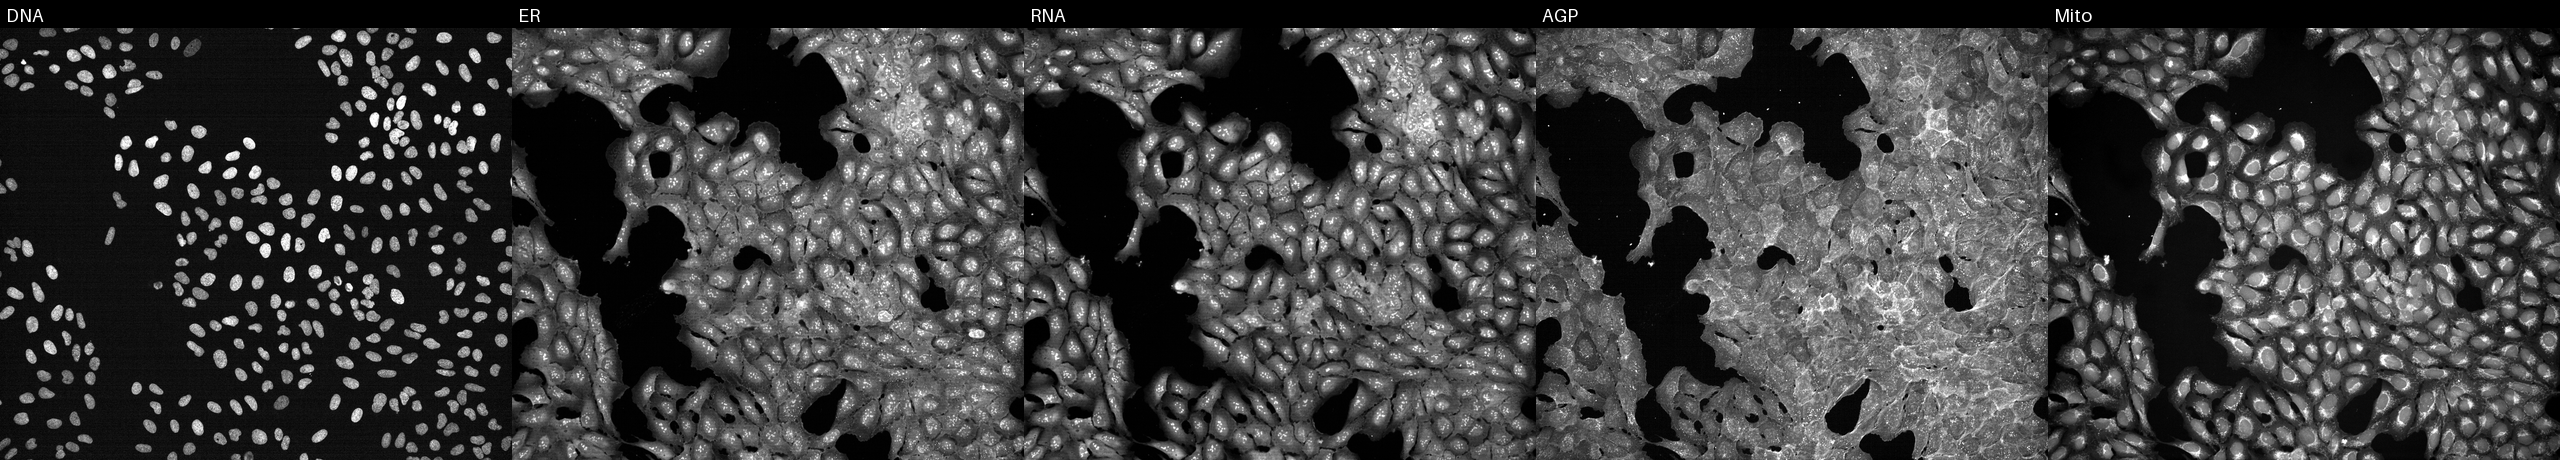
Five-channel Cell Painting image of U2OS cells exposed to a small-molecule compound (InChIKey DXZRBHUCOHBAHP-UHFFFAOYSA-N) (JUMP id JCP2022_018899). Channels (left→right): DNA (nuclei); ER (endoplasmic reticulum); RNA (nucleoli and cytoplasmic RNA); AGP (actin cytoskeleton, Golgi, and plasma membrane); Mito (mitochondria). Source 7, plate CP2-SC1-25, well C13.